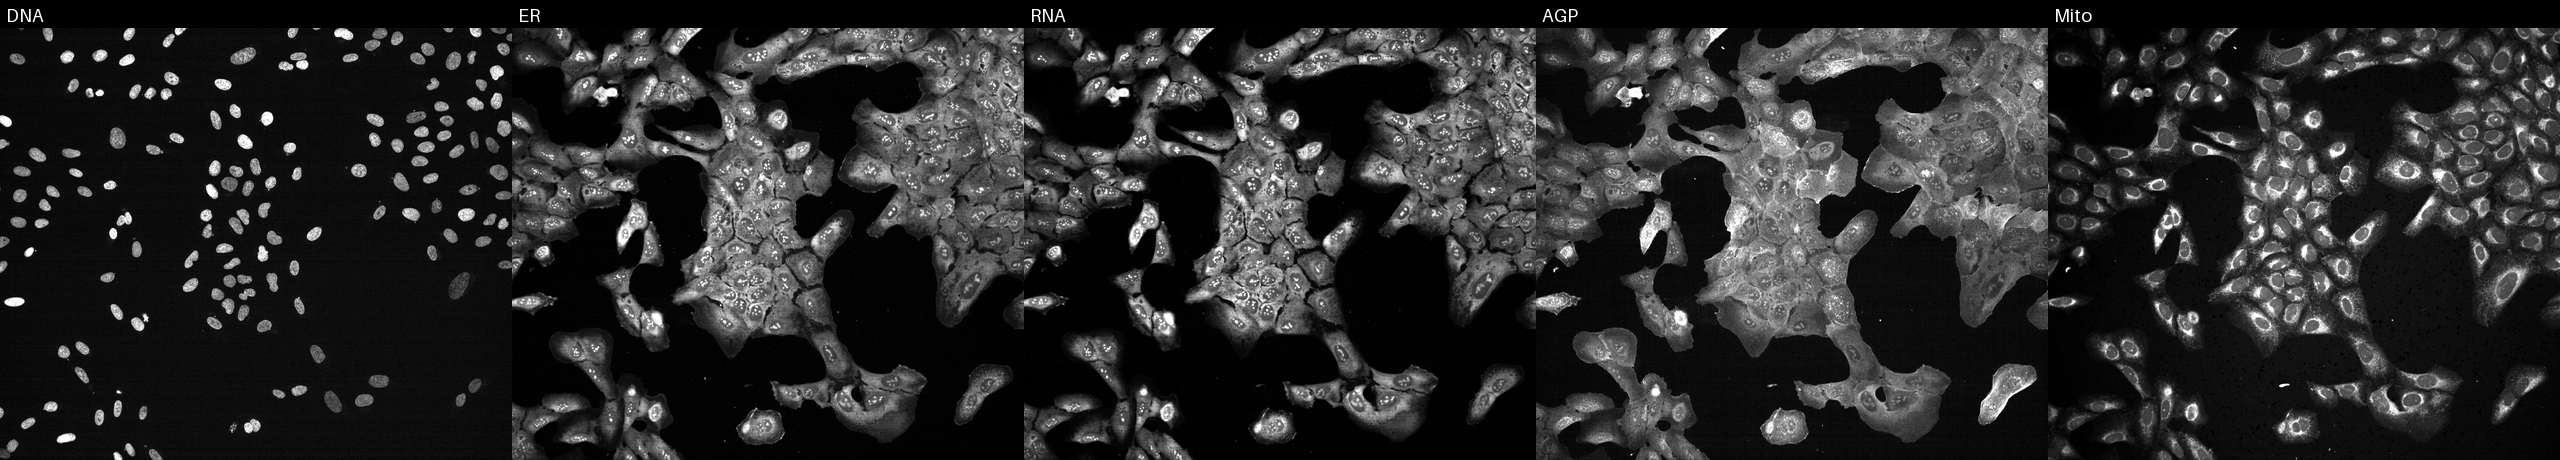
JUMP Cell Painting — CRISPR plate. U2OS cells CRISPR-edited to disrupt NOD1 (JUMP id JCP2022_804634). The five panels, left to right, show DNA, ER, RNA, AGP, and Mito.